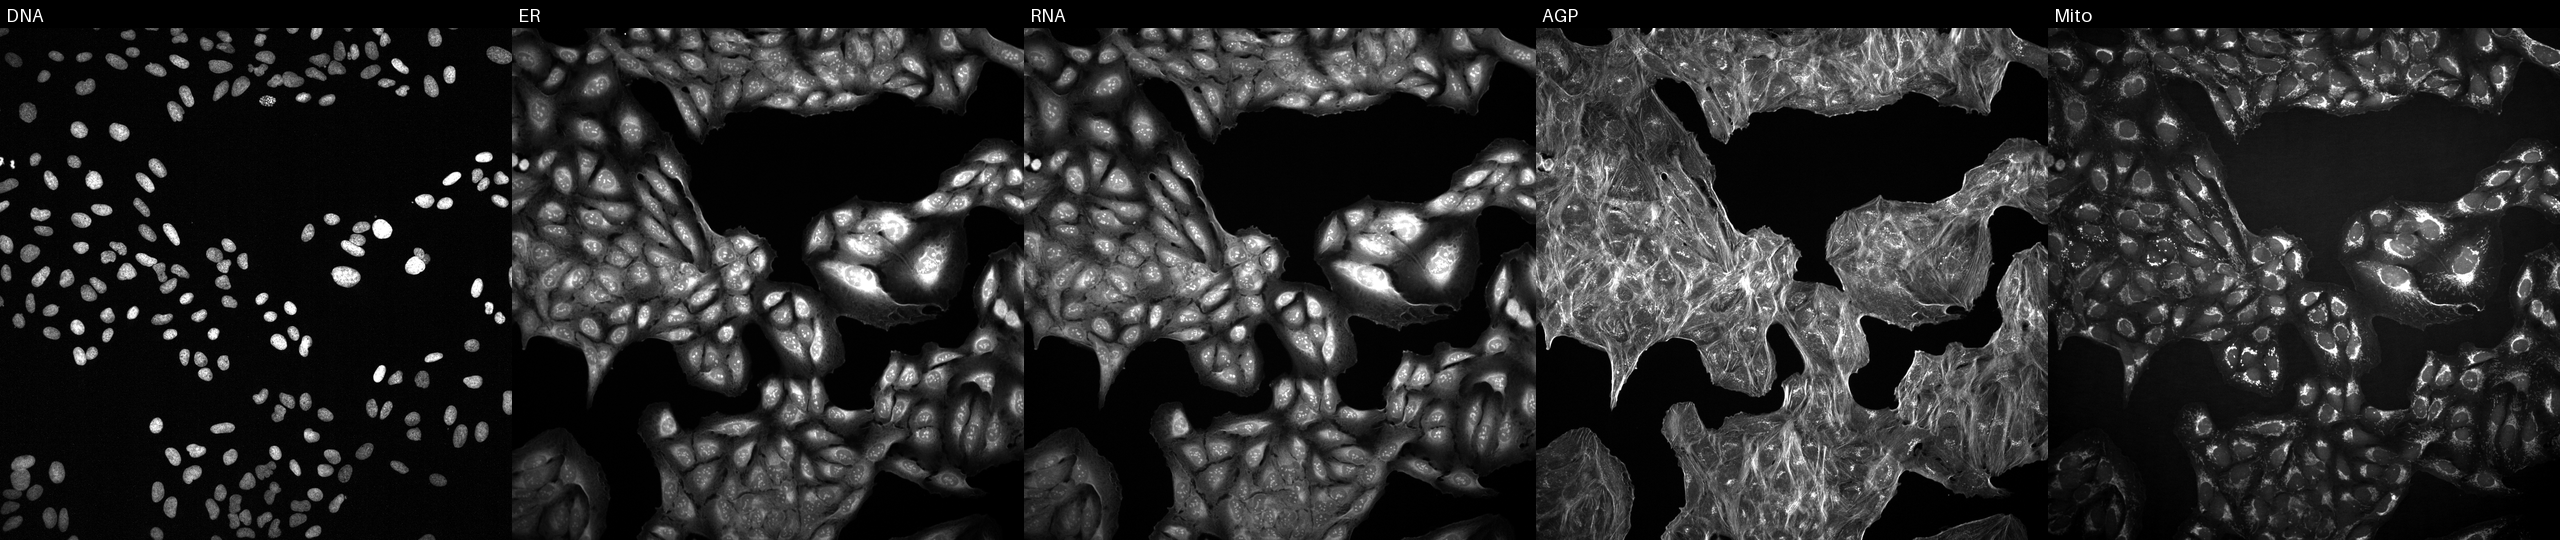
JUMP Cell Painting — COMPOUND plate. U2OS cells treated with a small-molecule compound. Channels (left→right): Hoechst 33342, concanavalin A, SYTO 14, phalloidin and WGA, MitoTracker. Source 2, plate 1053601763, well N05.